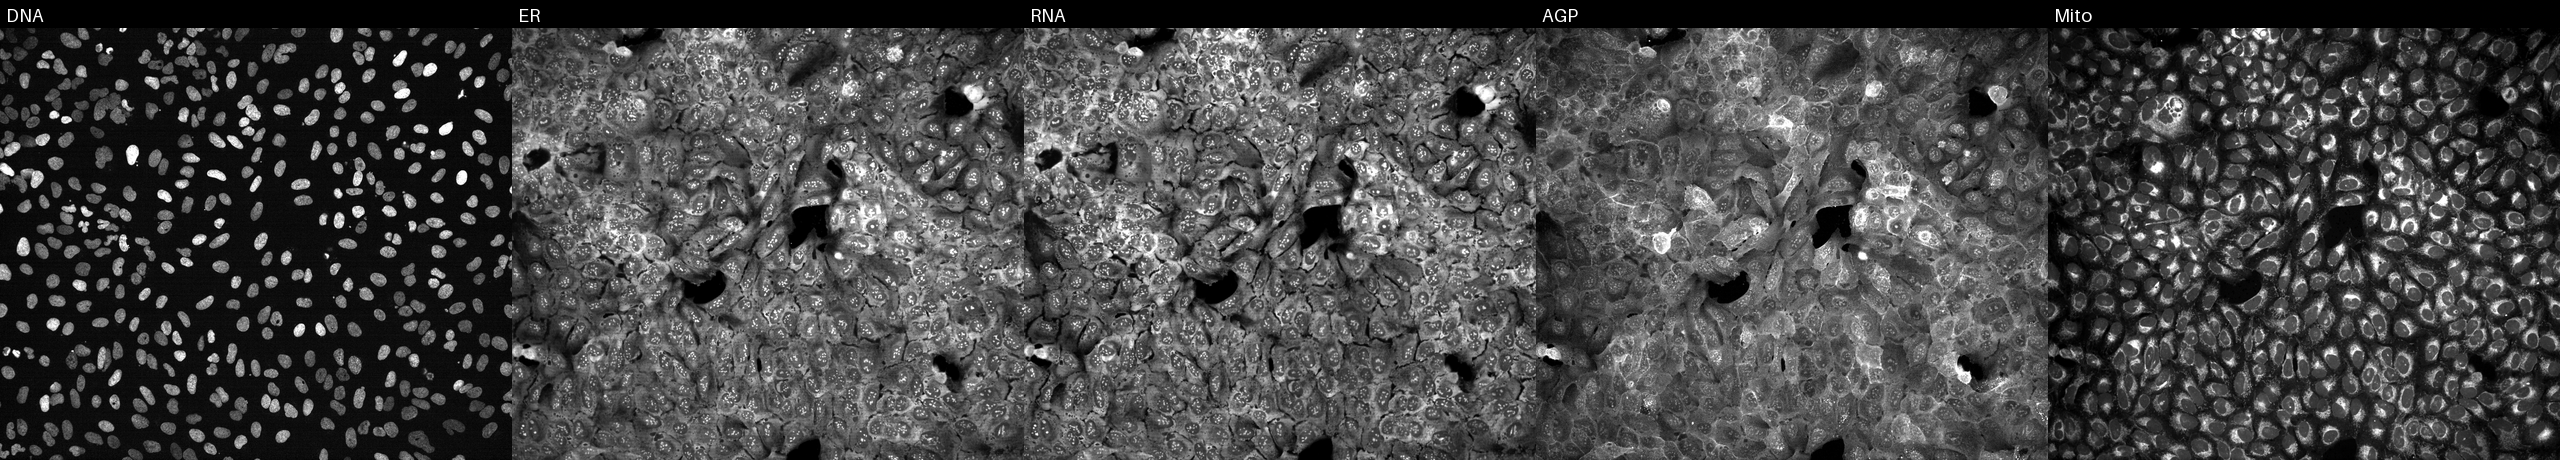
High-content fluorescence microscopy (Cell Painting). Cell line: U2OS. Perturbation: with PDE4D knocked out by CRISPR. Channels (left→right): Hoechst 33342, concanavalin A, SYTO 14, phalloidin and WGA, MitoTracker.